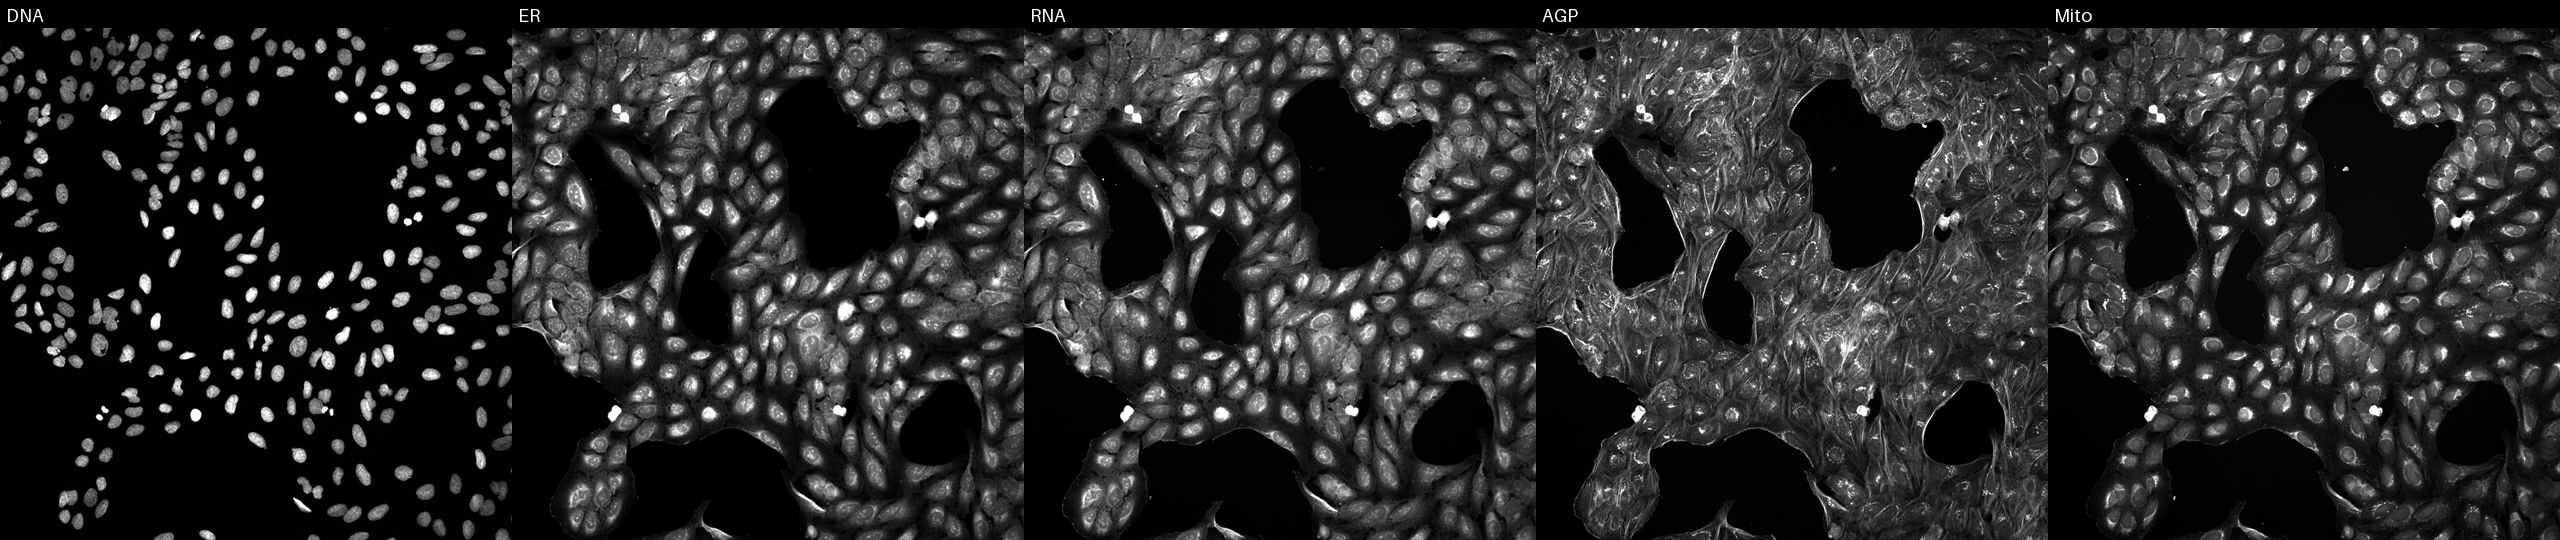
JUMP Cell Painting — COMPOUND plate. U2OS cells perturbed with a small-molecule compound. The five panels, left to right, show DNA (nuclei); ER (endoplasmic reticulum); RNA (nucleoli and cytoplasmic RNA); AGP (actin cytoskeleton, Golgi, and plasma membrane); Mito (mitochondria). Source 5, plate APTJUM105, well H17.